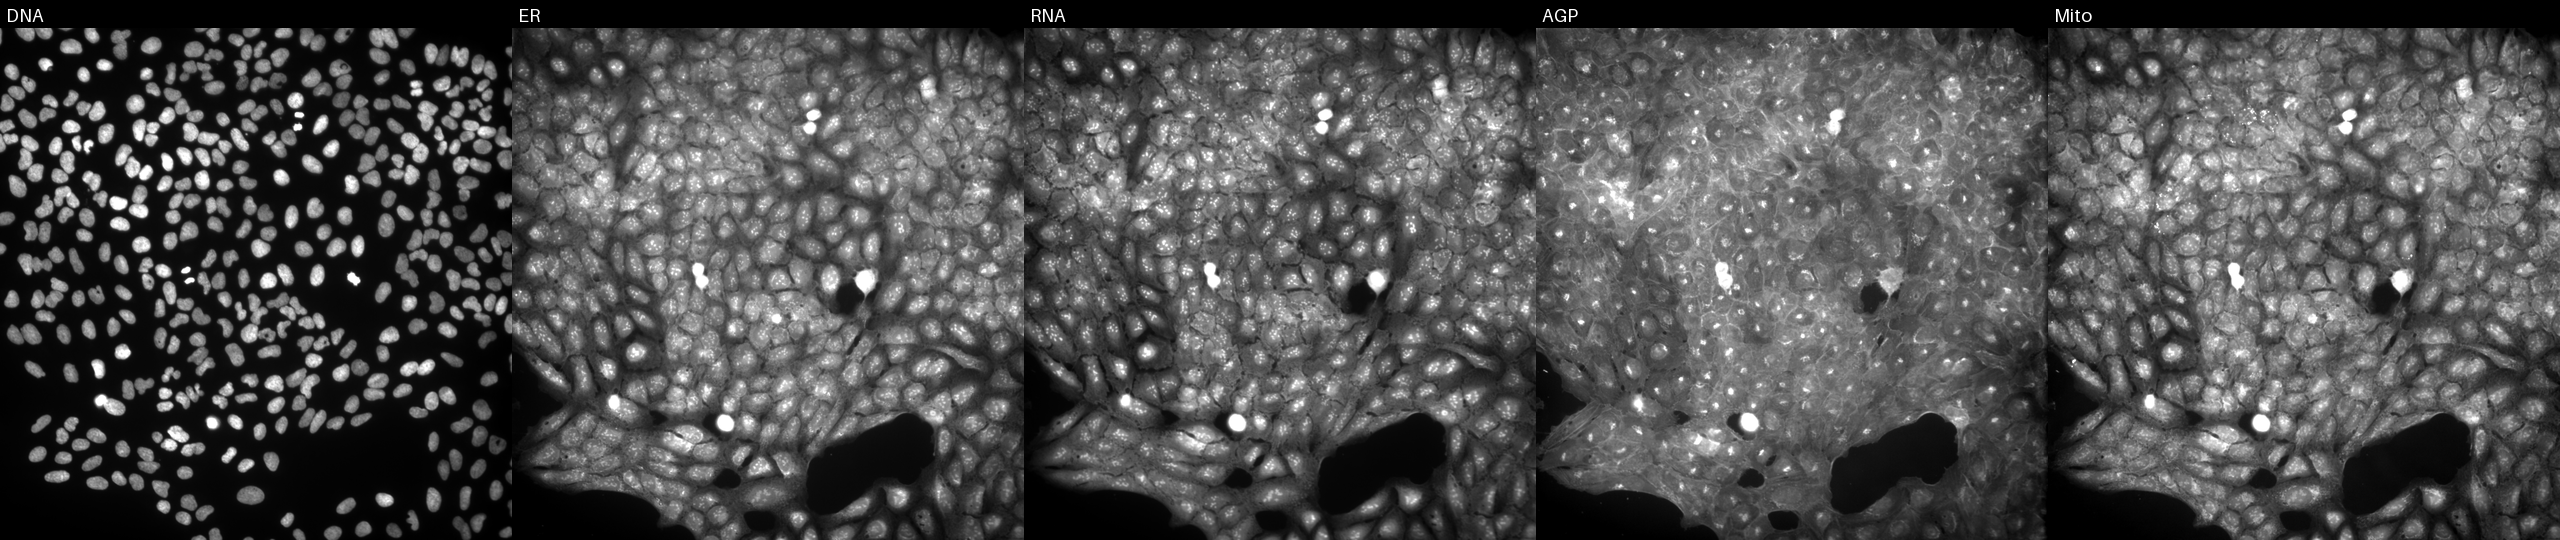
From left to right: DNA, ER, RNA, AGP, and Mito. U2OS osteosarcoma cells perturbed with a small-molecule compound (JUMP id JCP2022_030168). Cell Painting assay, JUMP-CP dataset. Source 9, plate GR00003382, well T30.